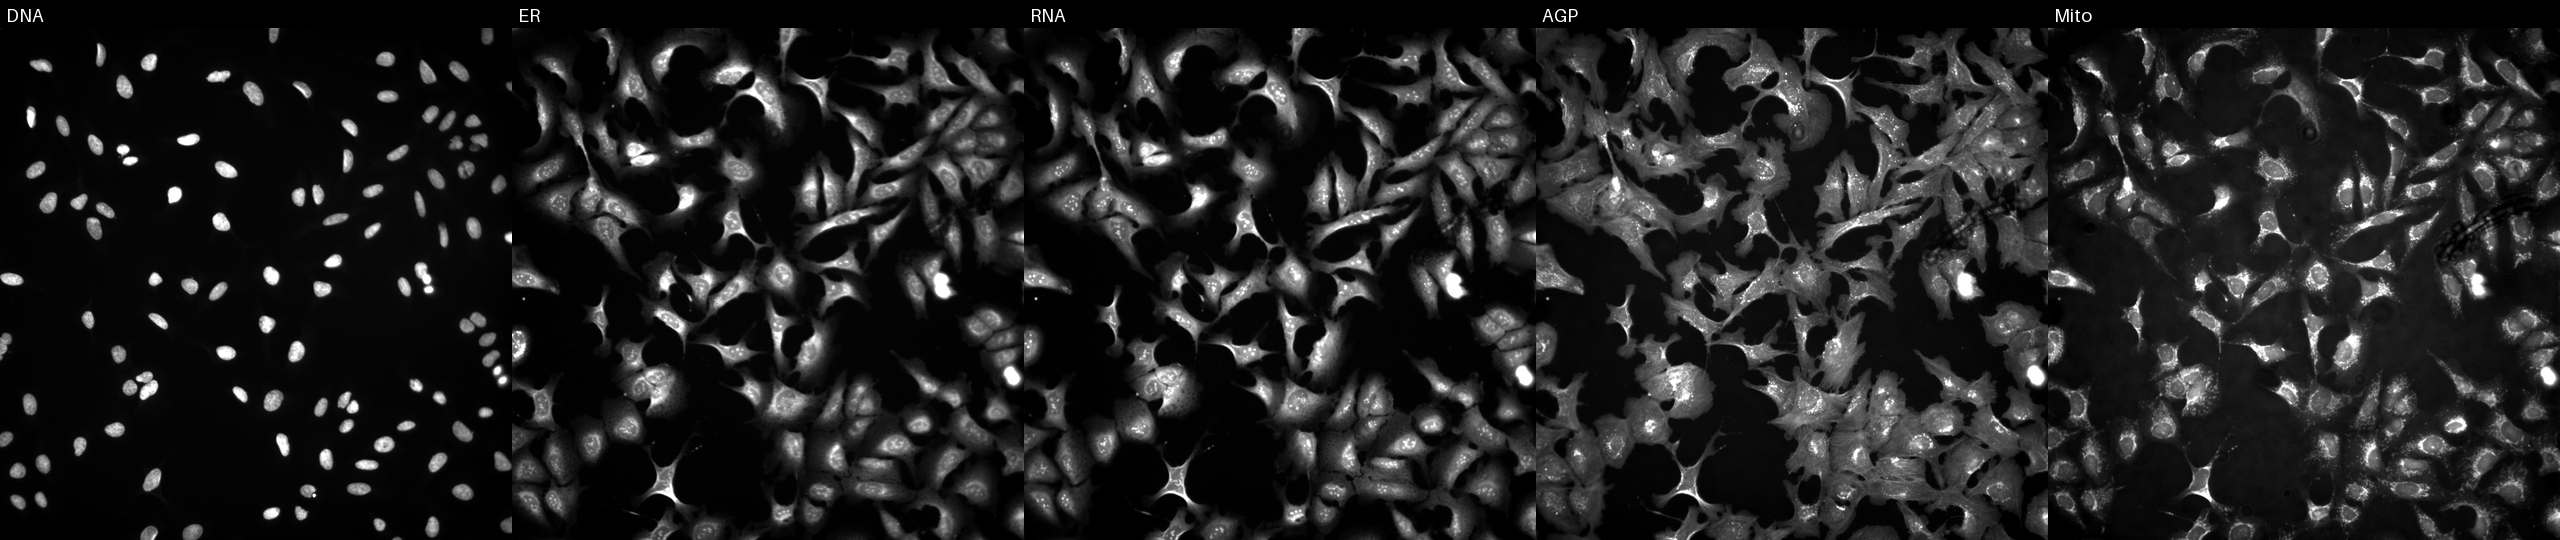
Five-channel Cell Painting image of U2OS cells overexpressing RET via ORF transduction. Panels show, left to right, DNA (nuclei); ER (endoplasmic reticulum); RNA (nucleoli and cytoplasmic RNA); AGP (actin cytoskeleton, Golgi, and plasma membrane); Mito (mitochondria).